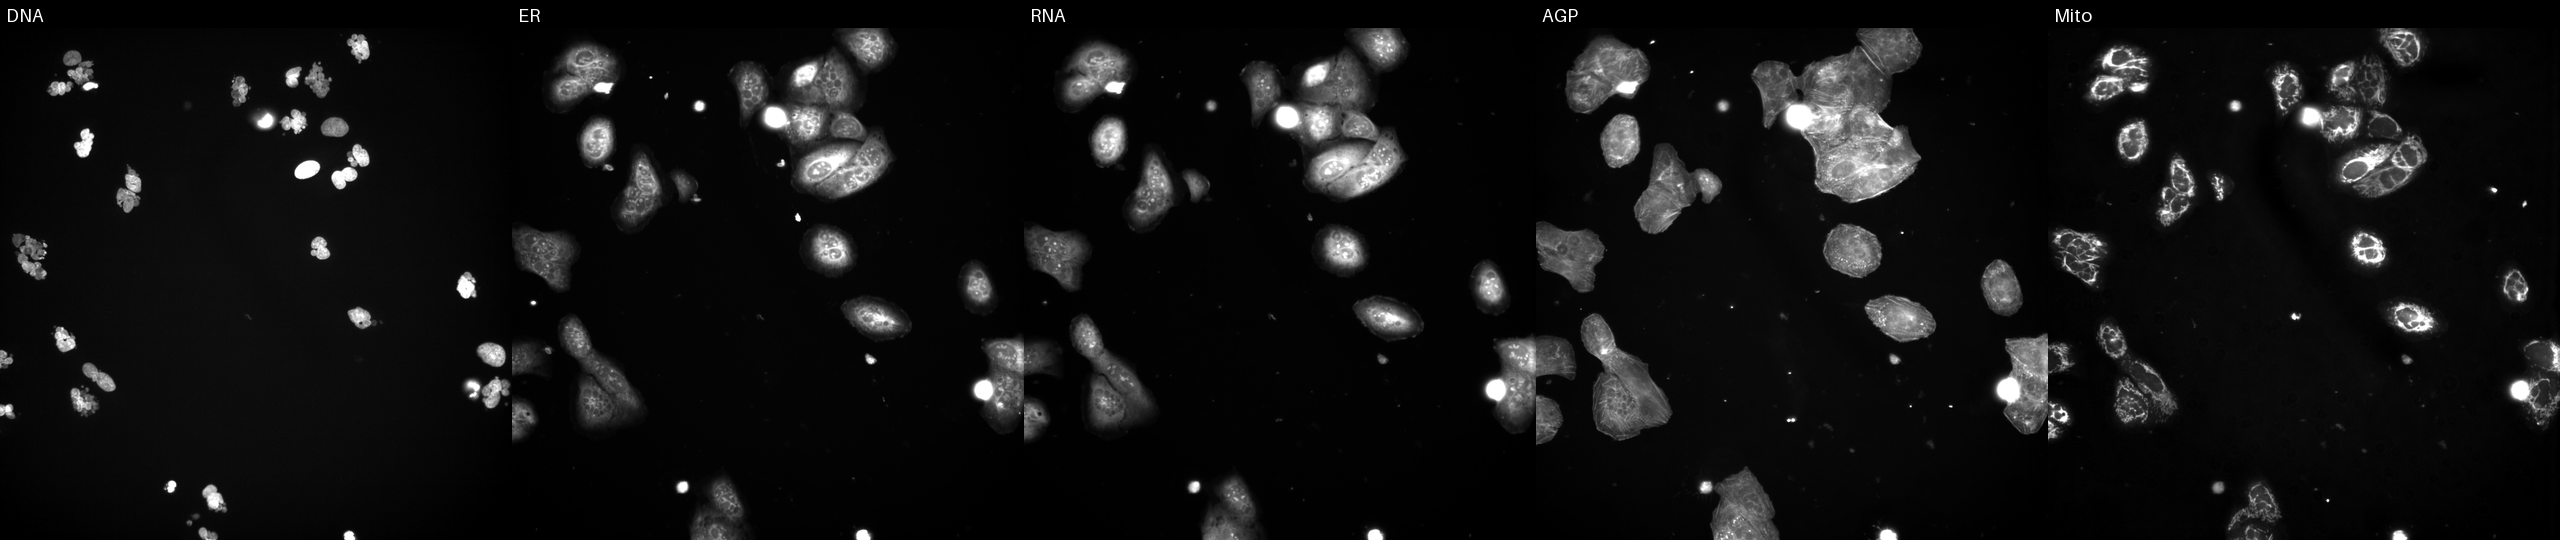
Five-channel Cell Painting image of U2OS cells perturbed with a small-molecule compound (InChIKey QXRSDHAAWVKZLJ-UHFFFAOYSA-N) [SMILES: CC(=Cc1csc(C)n1)C1CC2OC2(C)CCCC(C)C(O)C(C)C(=O)C(C)(C)C(O)CC(=O)O1] (JUMP id JCP2022_076573). The five panels, left to right, show Hoechst 33342, concanavalin A, SYTO 14, phalloidin and WGA, MitoTracker. Source 3, plate JCPQC053, well D10.